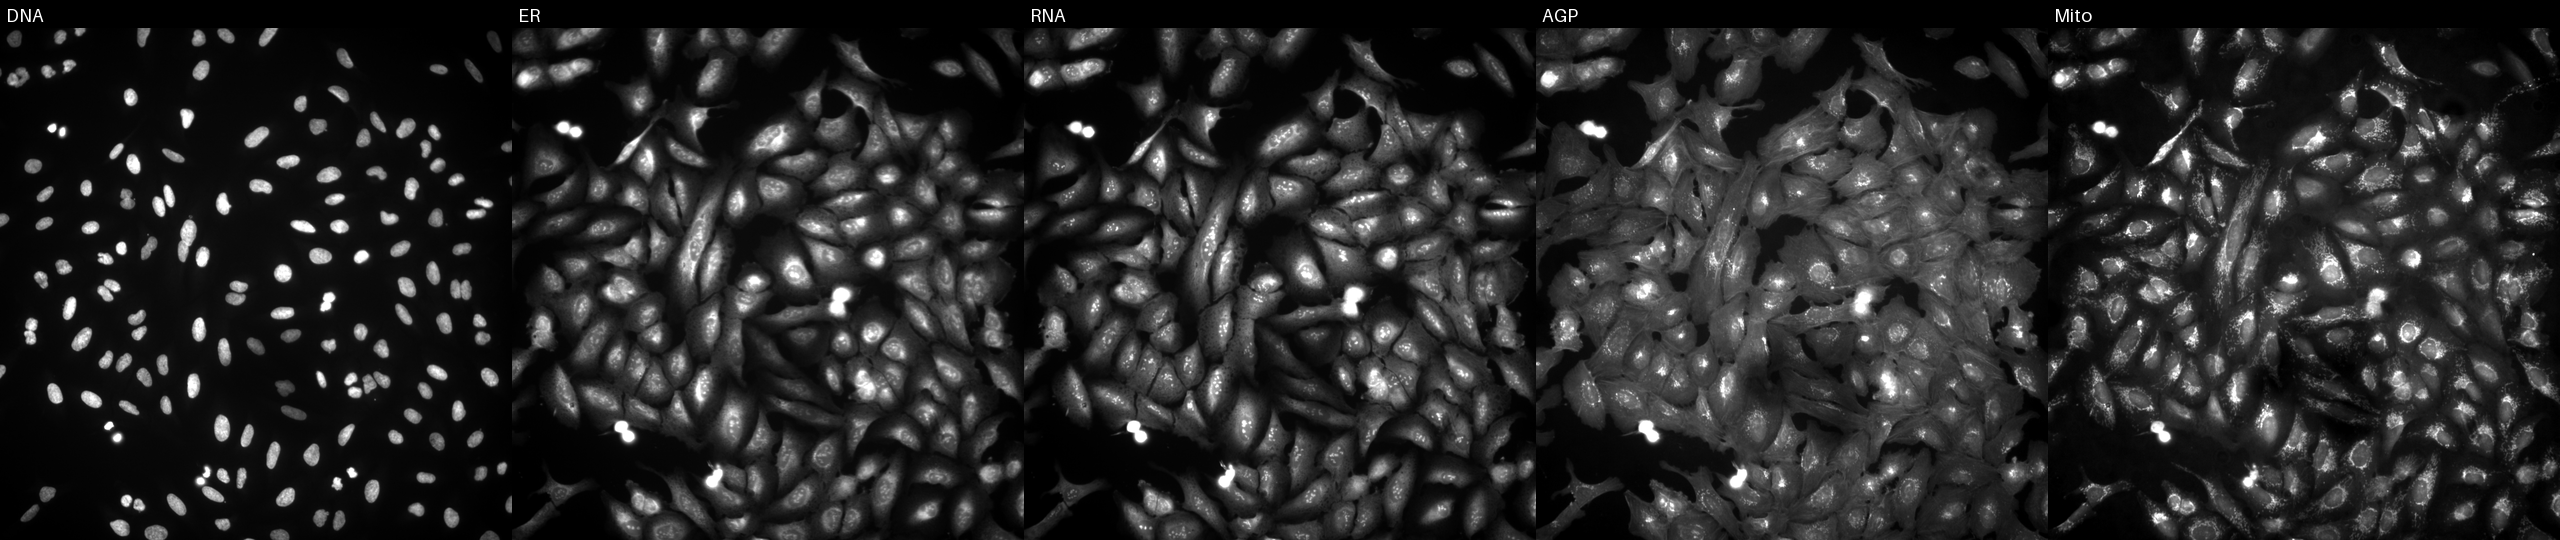
High-content fluorescence microscopy (Cell Painting). Cell line: U2OS. Perturbation: with TMEM223 overexpressed (ORF). From left to right: DNA (nuclei); ER (endoplasmic reticulum); RNA (nucleoli and cytoplasmic RNA); AGP (actin cytoskeleton, Golgi, and plasma membrane); Mito (mitochondria). Source 4, plate BR00124790, well D13.